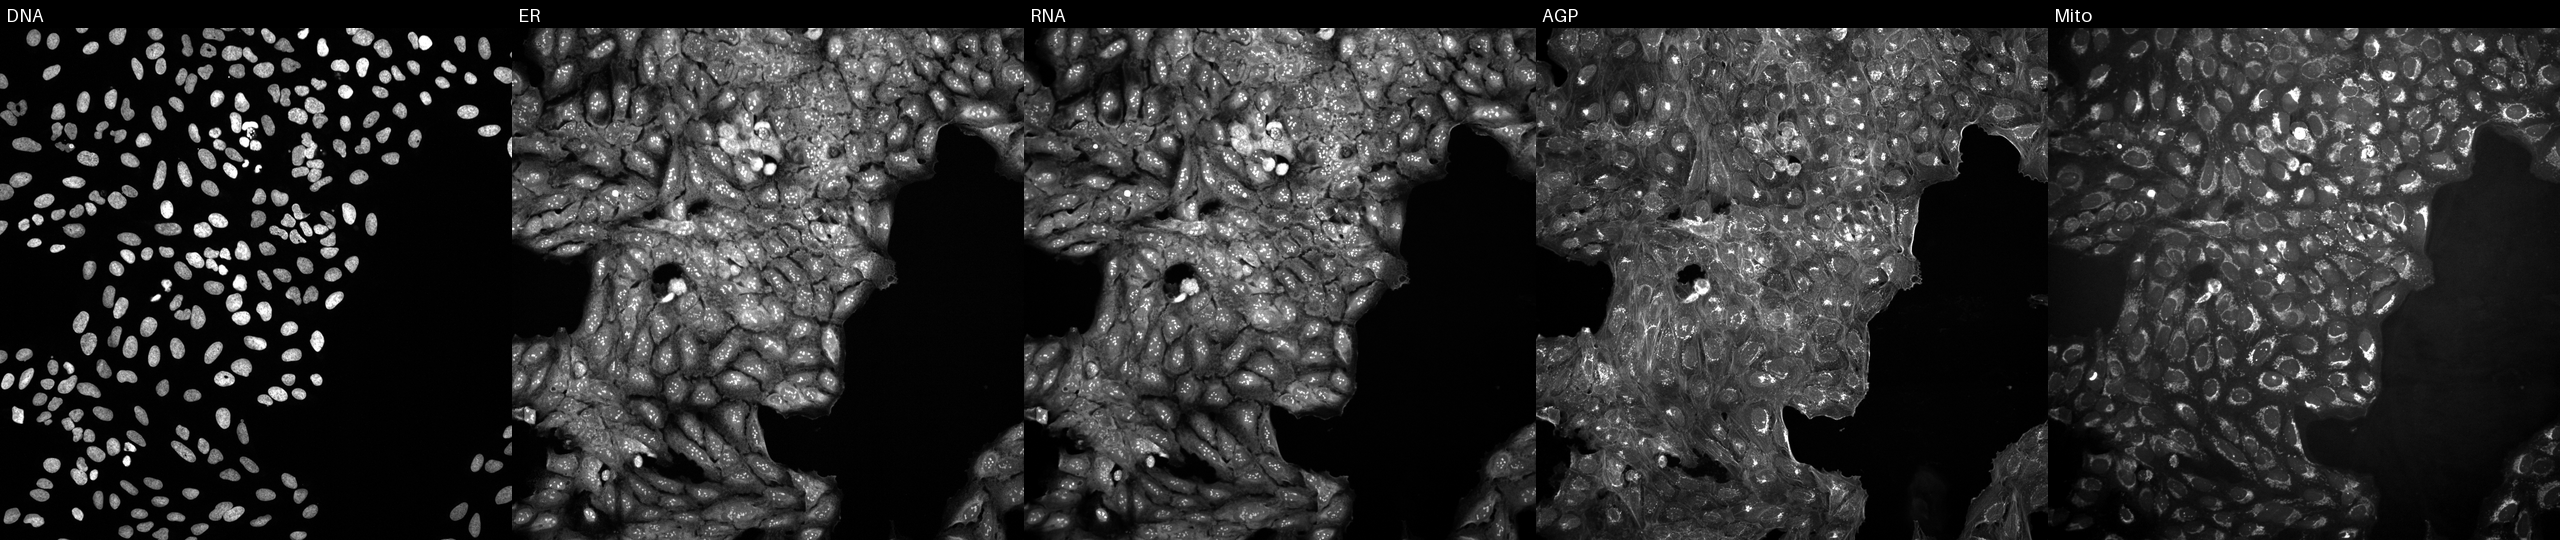
High-content fluorescence microscopy (Cell Painting). Cell line: U2OS. Perturbation: treated with DMSO vehicle only (negative control). Channels (left→right): DNA, ER, RNA, AGP, and Mito.